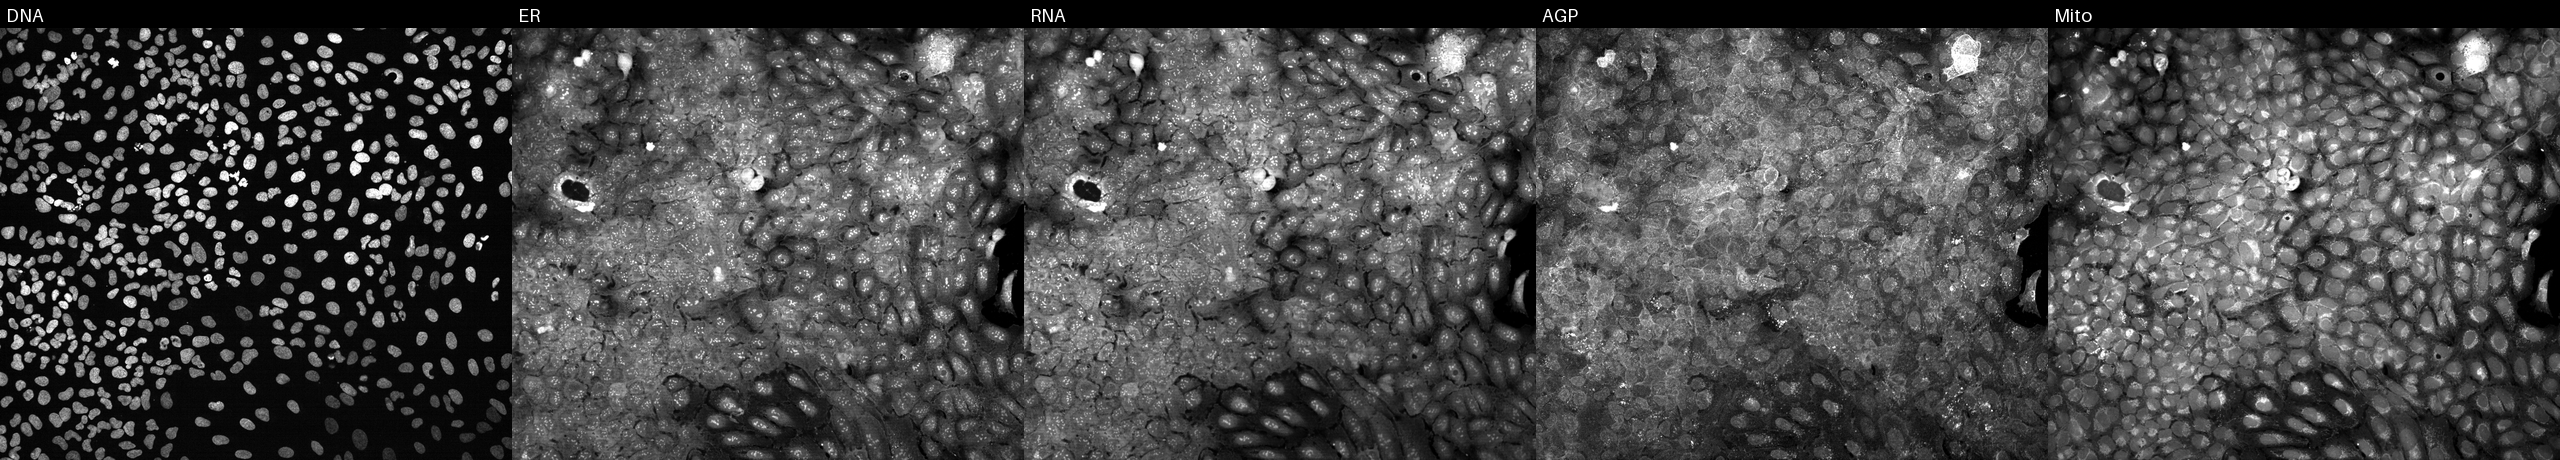
Five-channel Cell Painting image of U2OS cells with ST8SIA6 knocked out by CRISPR (JUMP id JCP2022_806816). The five panels, left to right, show DNA (nuclei); ER (endoplasmic reticulum); RNA (nucleoli and cytoplasmic RNA); AGP (actin cytoskeleton, Golgi, and plasma membrane); Mito (mitochondria).